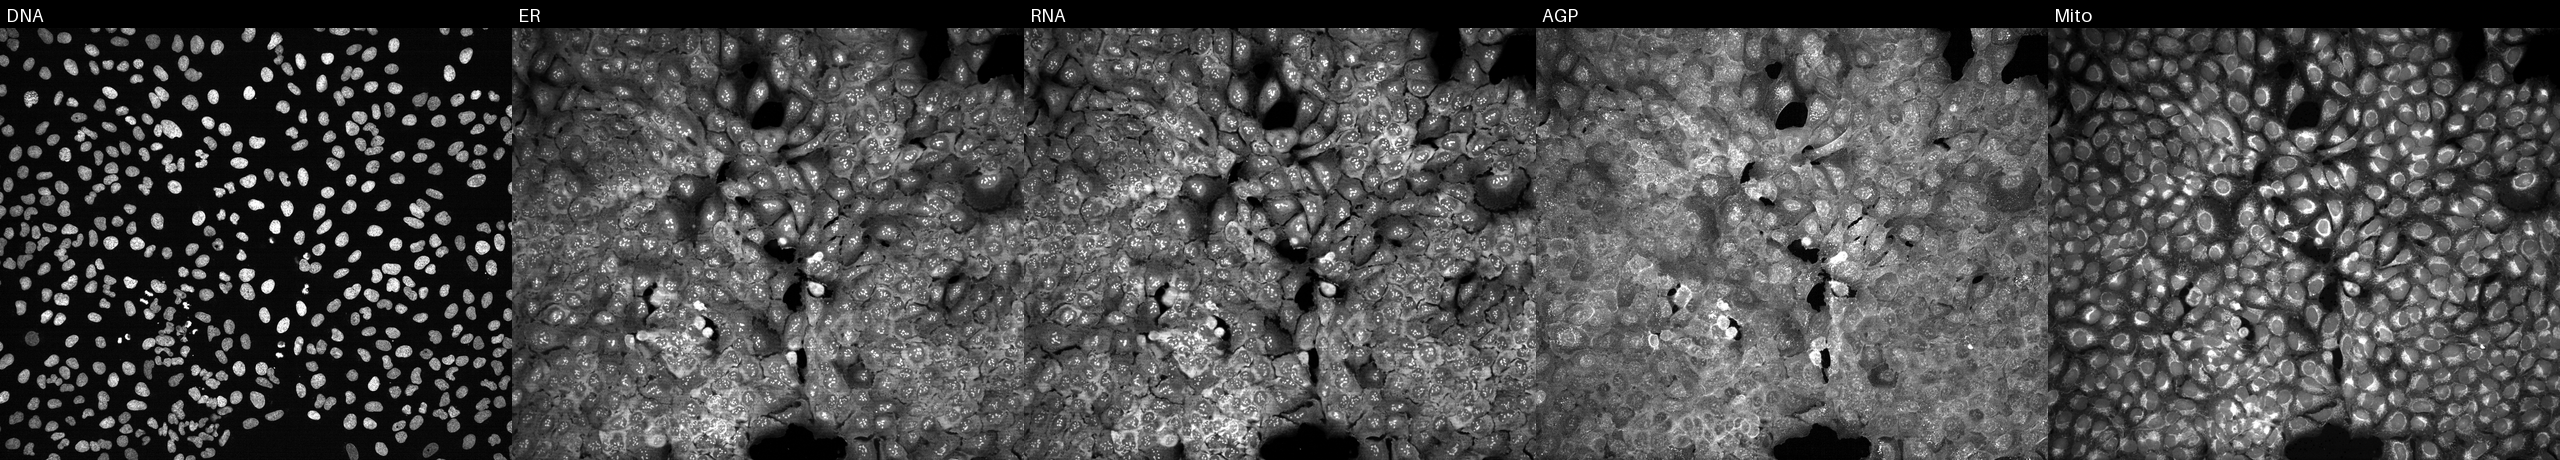
JUMP Cell Painting — CRISPR plate. U2OS cells following CRISPR knockout of MGMT. Panels show, left to right, Hoechst 33342, concanavalin A, SYTO 14, phalloidin and WGA, MitoTracker. Source 13, plate CP-CC9-R5-01, well N13.